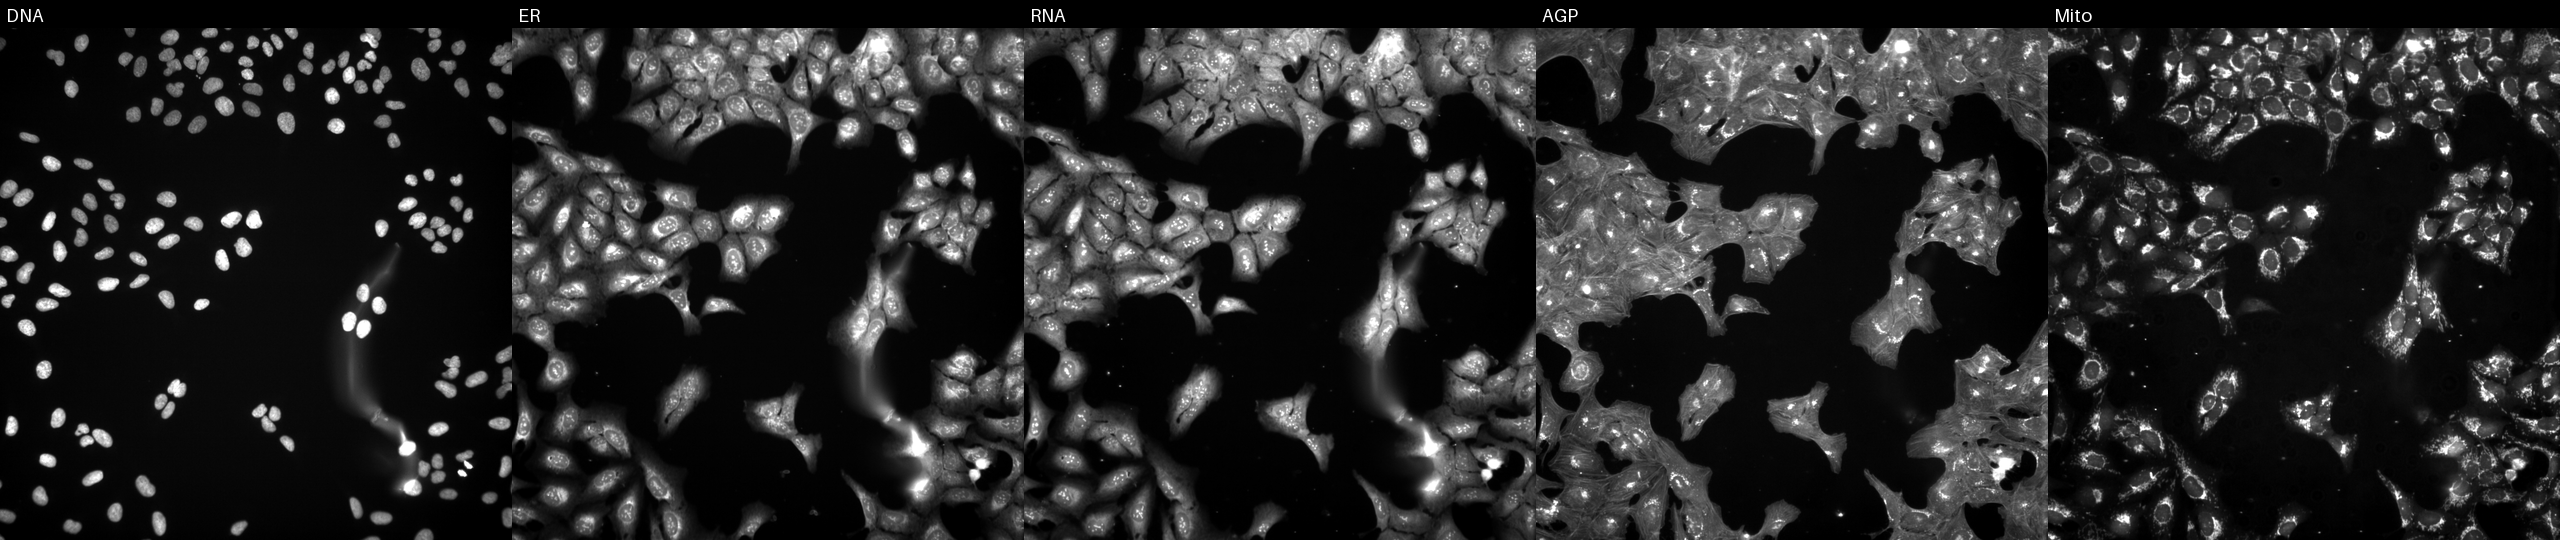
JUMP Cell Painting — TARGET2 plate. U2OS cells treated with a small-molecule compound (InChIKey XDJCLCLBSGGNKS-UHFFFAOYSA-N). From left to right: Hoechst 33342, concanavalin A, SYTO 14, phalloidin and WGA, MitoTracker. Source 3, plate JCPQC052, well H13.